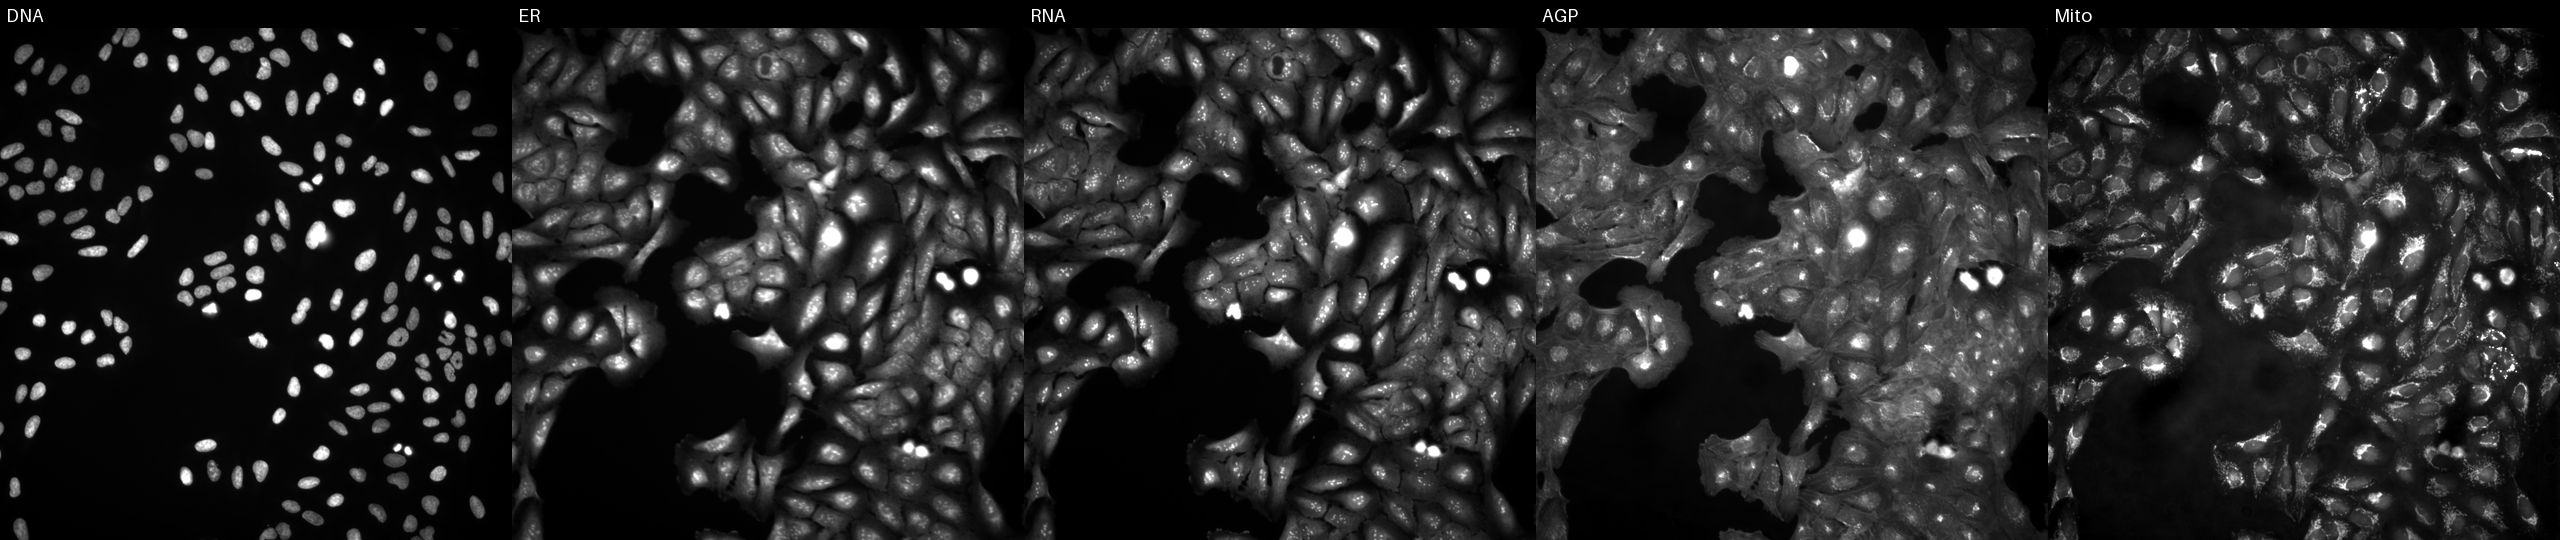
JUMP Cell Painting — ORF plate. U2OS cells in an empty control well (no perturbation). From left to right: Hoechst 33342, concanavalin A, SYTO 14, phalloidin and WGA, MitoTracker.